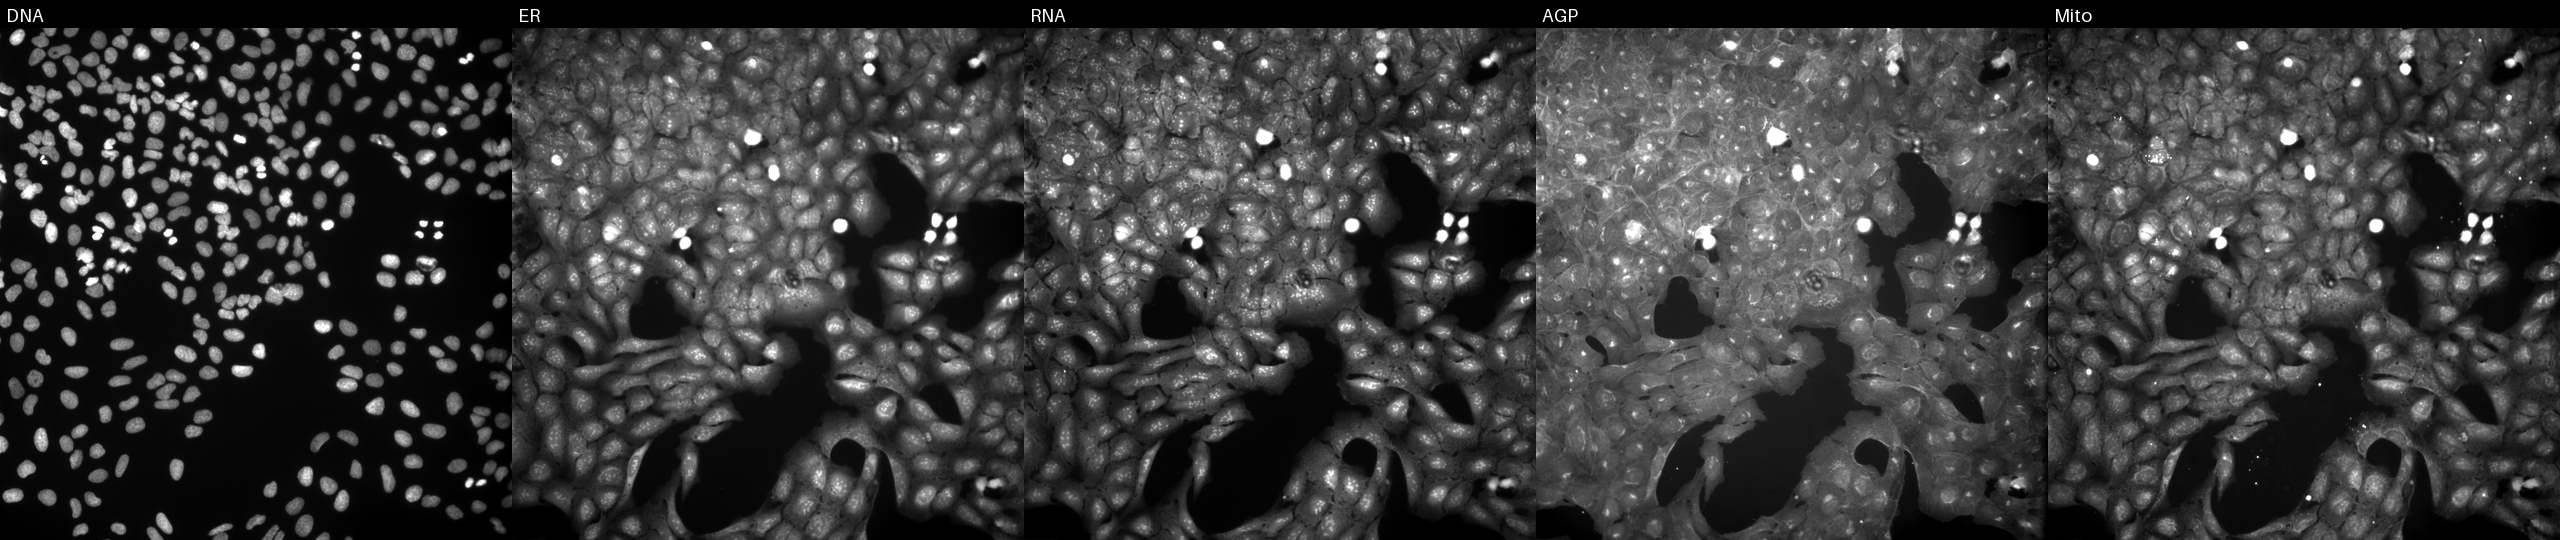
JUMP Cell Painting — COMPOUND plate. U2OS cells treated with TC-S-7004 (positive-control compound) (JUMP id JCP2022_012818). Channels (left→right): DNA, ER, RNA, AGP, and Mito.